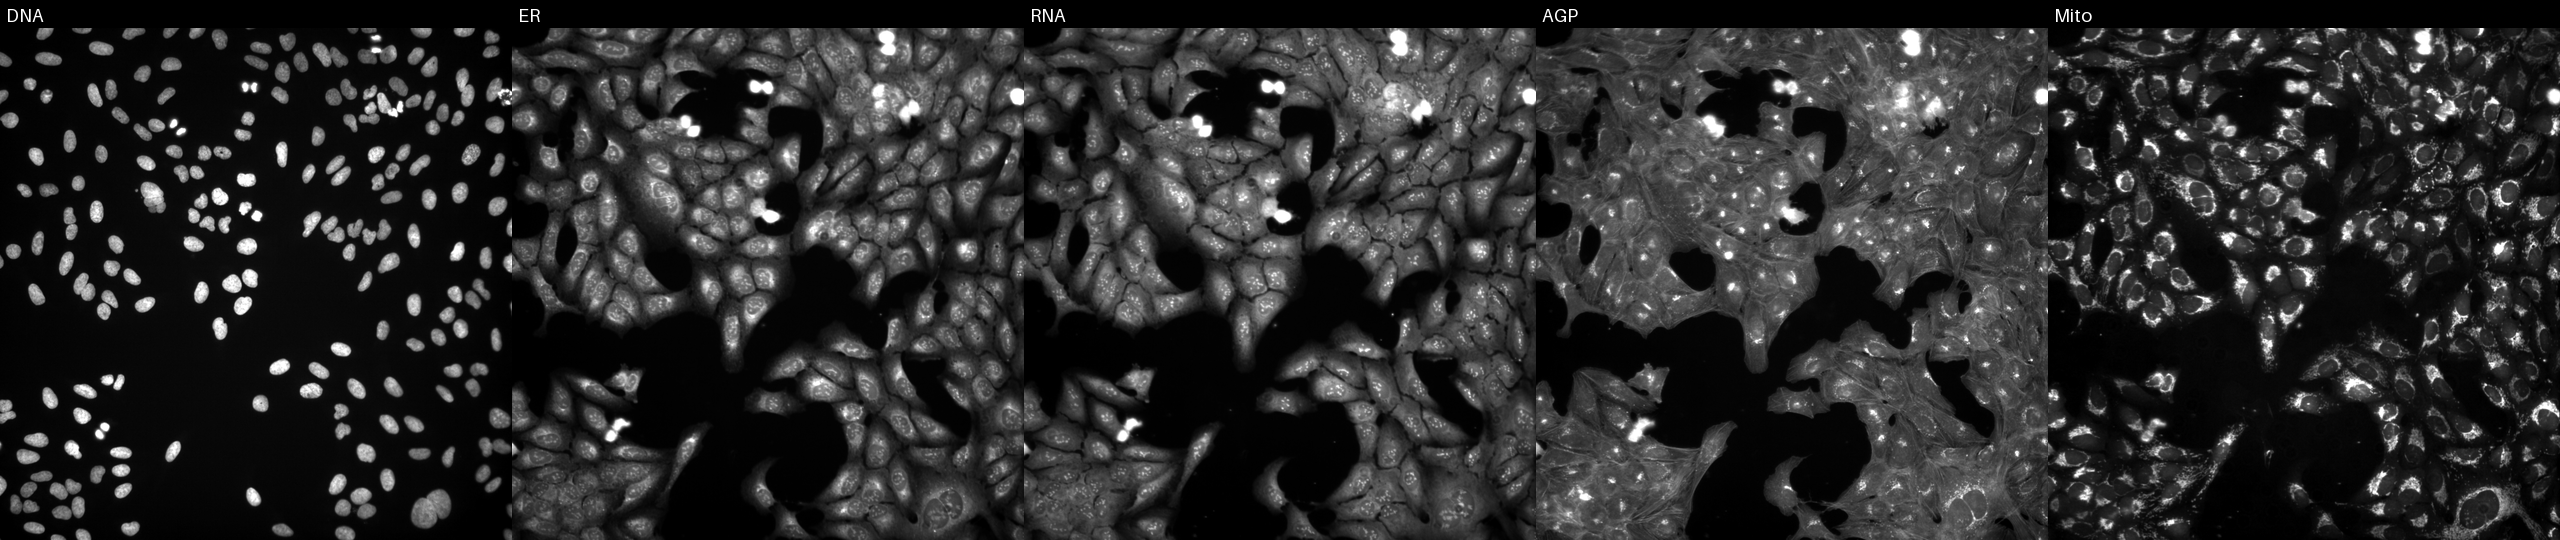
Five-channel Cell Painting image of U2OS cells perturbed with a small-molecule compound (InChIKey BMNSKPWPRRLUKK-UHFFFAOYSA-N) [SMILES: O=C(CSc1nnc(C2CC2)n1-c1ccccc1)NCc1ccco1] (JUMP id JCP2022_007299). Channels (left→right): Hoechst 33342, concanavalin A, SYTO 14, phalloidin and WGA, MitoTracker.